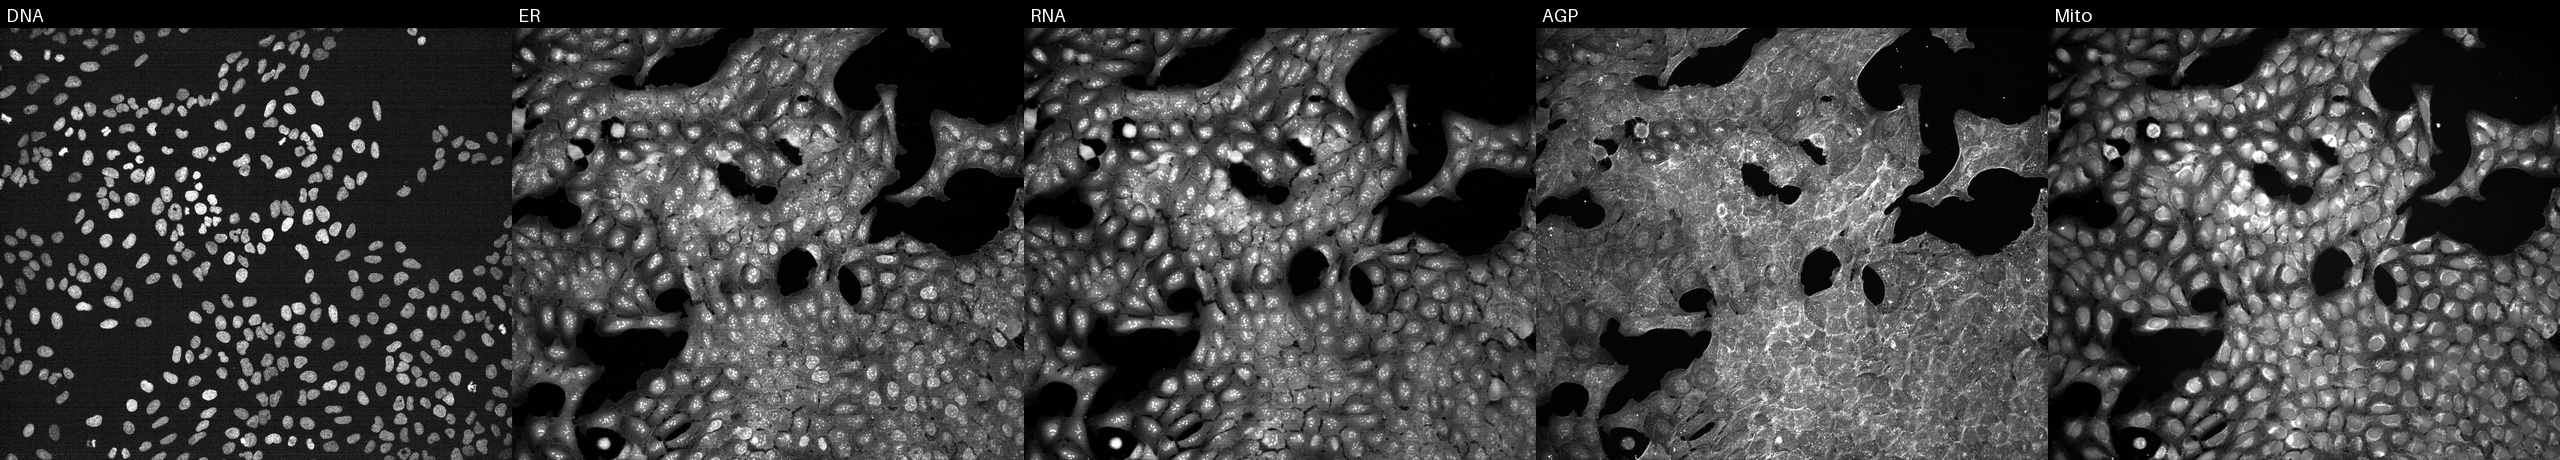
Five-channel Cell Painting image of U2OS cells perturbed with a small-molecule compound (InChIKey QIHBWVVVRYYYRO-UHFFFAOYSA-N) (JUMP id JCP2022_073628). Panels show, left to right, DNA, ER, RNA, AGP, and Mito. Source 7, plate CP1-SC1-25, well H16.